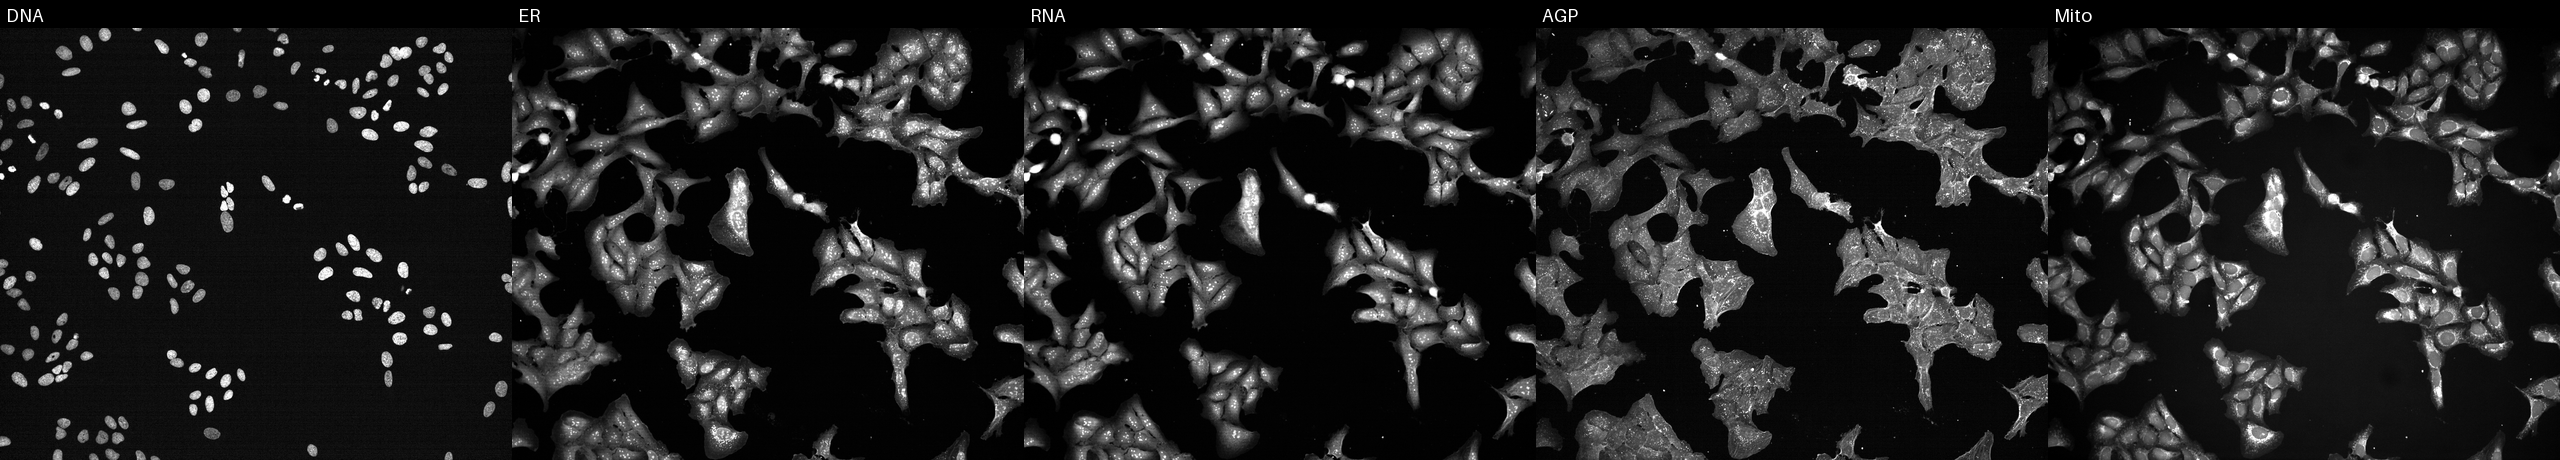
U2OS cells, Cell Painting assay, exposed to a small-molecule compound (JUMP id JCP2022_001036). Panels show, left to right, DNA (nuclei); ER (endoplasmic reticulum); RNA (nucleoli and cytoplasmic RNA); AGP (actin cytoskeleton, Golgi, and plasma membrane); Mito (mitochondria). Each panel is percentile-stretched 16-bit fluorescence.